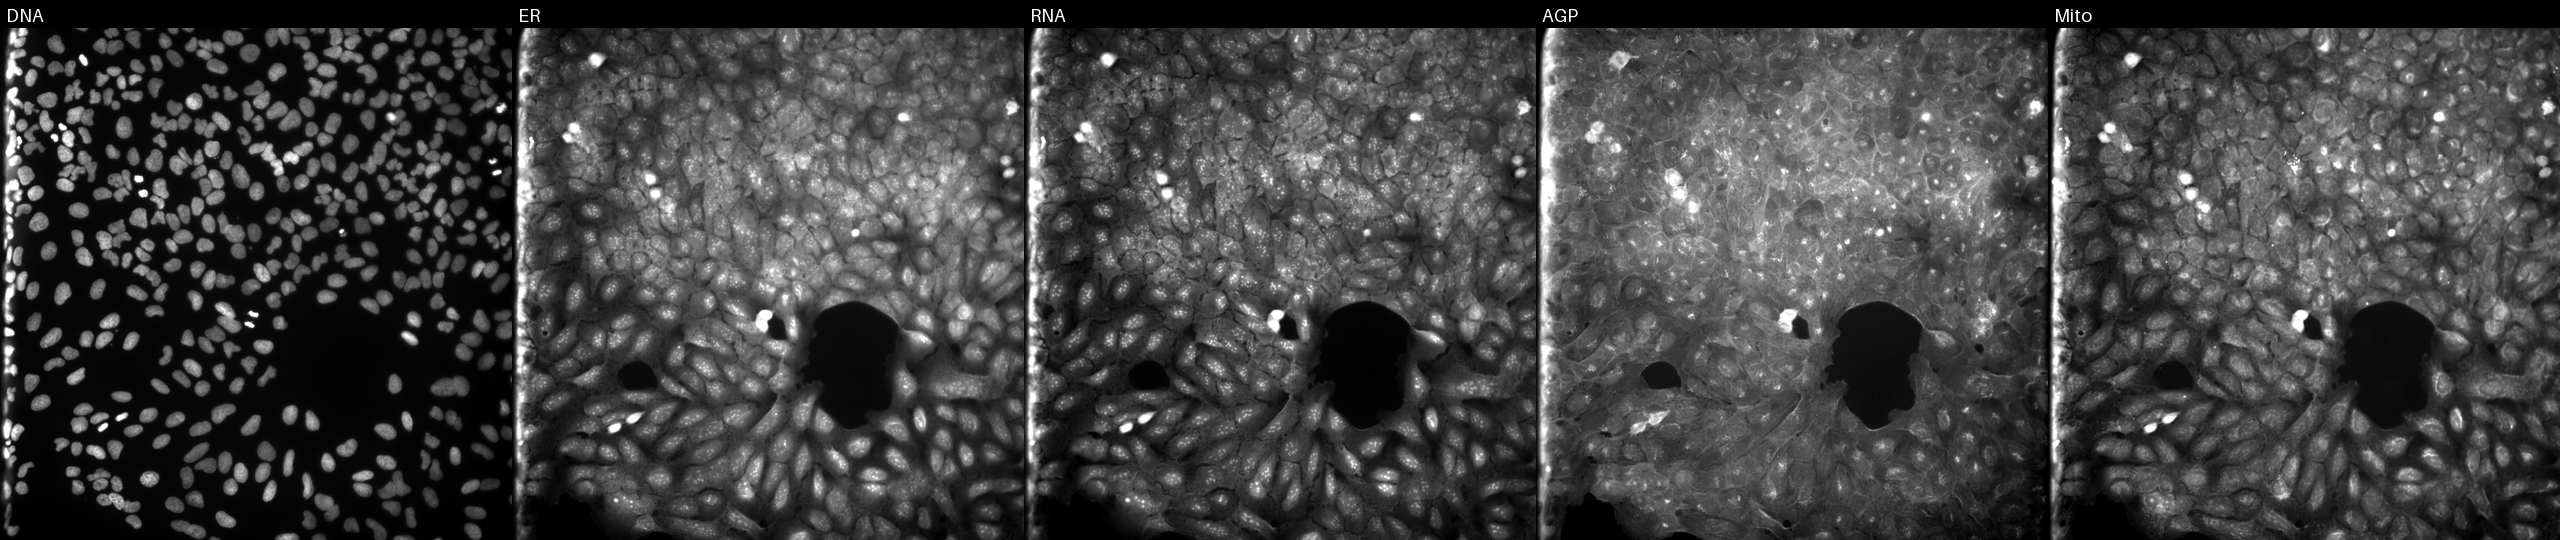
U2OS cells, Cell Painting assay, perturbed with a small-molecule compound (InChIKey IINBTNNKFAPBRB-UHFFFAOYSA-N). Channels (left→right): Hoechst 33342, concanavalin A, SYTO 14, phalloidin and WGA, MitoTracker. Each panel is percentile-stretched 16-bit fluorescence.